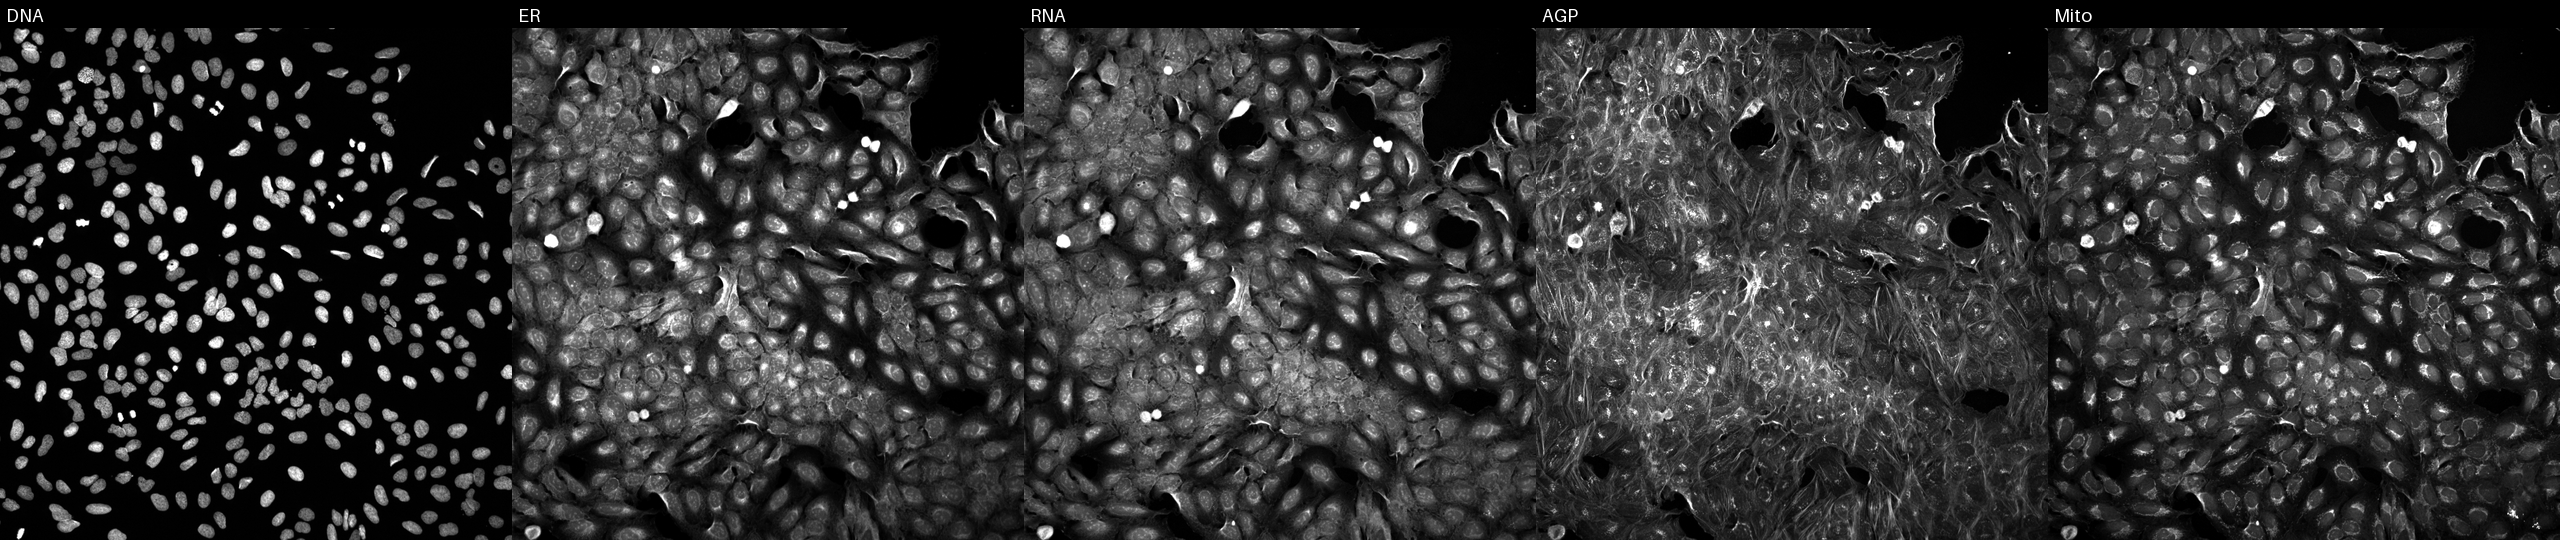
High-content fluorescence microscopy (Cell Painting). Cell line: U2OS. Perturbation: perturbed with a small-molecule compound [SMILES: Cc1cc(C)c2nc(-c3ccccn3)cc(C(=O)Nc3ccc(S(=O)(=O)N=c4o[nH]c(C)c4C)cc3)c2c1] (JUMP id JCP2022_001275). From left to right: Hoechst 33342, concanavalin A, SYTO 14, phalloidin and WGA, MitoTracker.